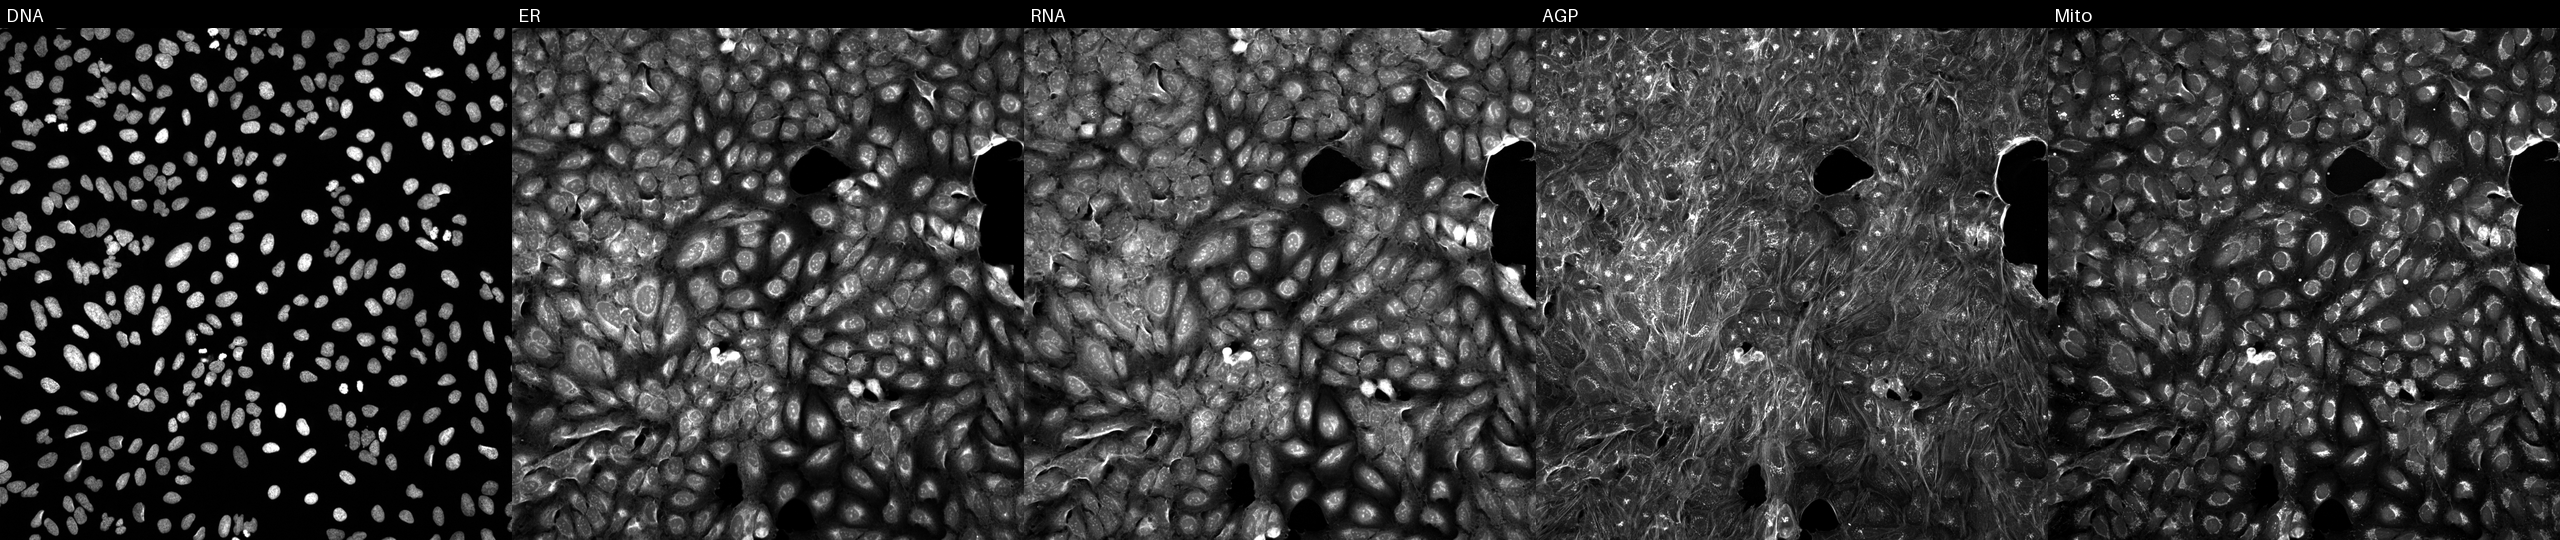
Five-channel Cell Painting image of U2OS cells perturbed with a small-molecule compound (InChIKey WATNXVHKRRTUFK-UHFFFAOYSA-N) (JUMP id JCP2022_097564). The five panels, left to right, show DNA (nuclei); ER (endoplasmic reticulum); RNA (nucleoli and cytoplasmic RNA); AGP (actin cytoskeleton, Golgi, and plasma membrane); Mito (mitochondria).